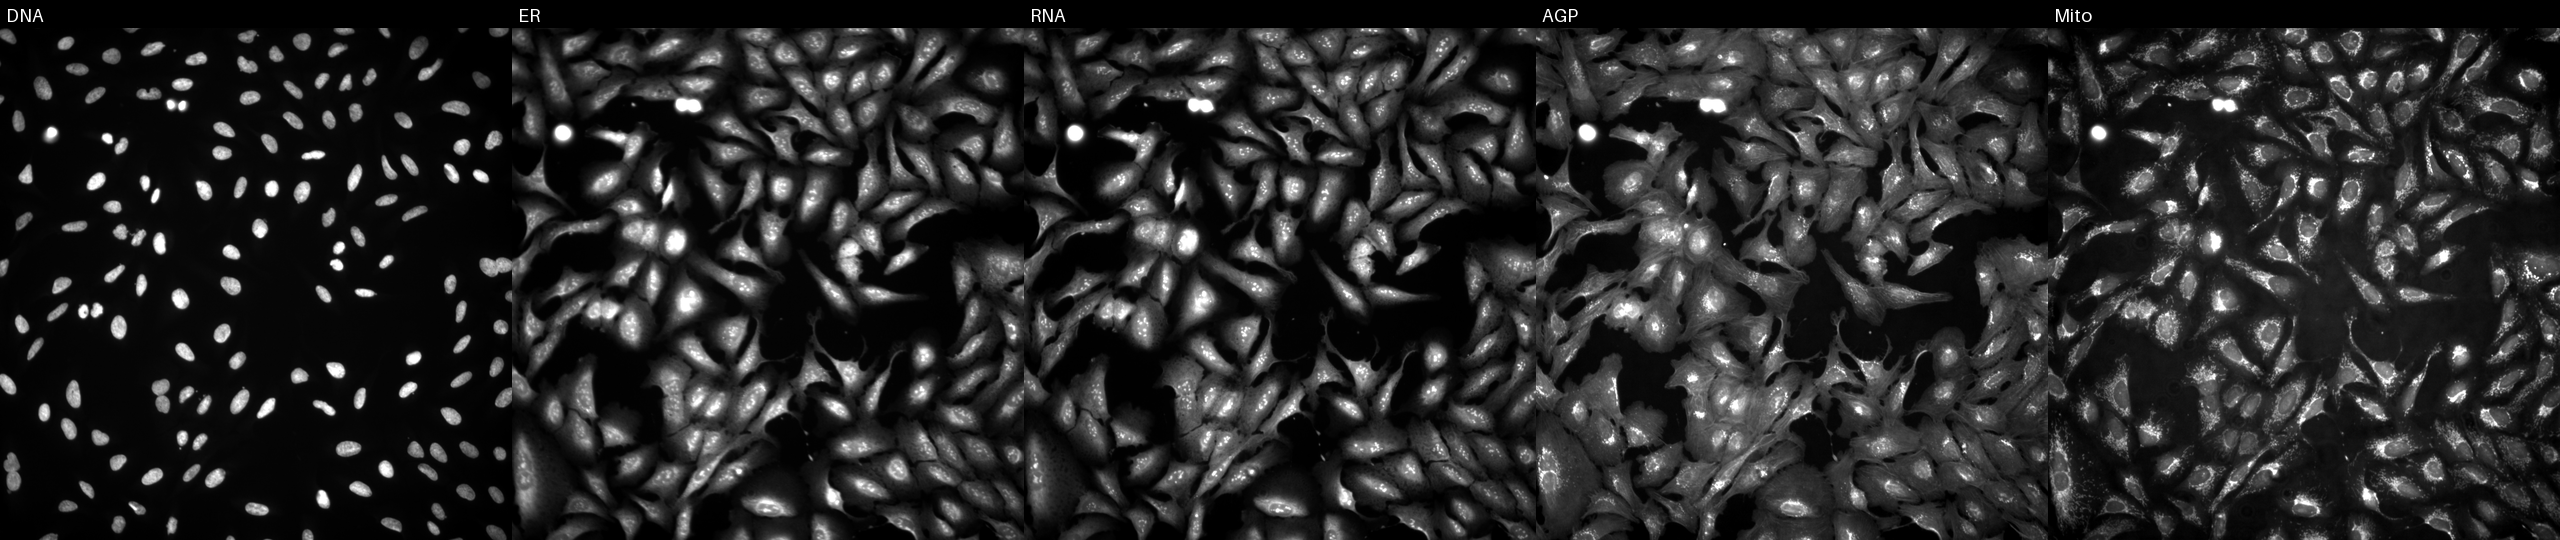
U2OS cells, Cell Painting assay, transduced with an ORF construct for NIPSNAP3B. From left to right: DNA, ER, RNA, AGP, and Mito. Each panel is percentile-stretched 16-bit fluorescence.